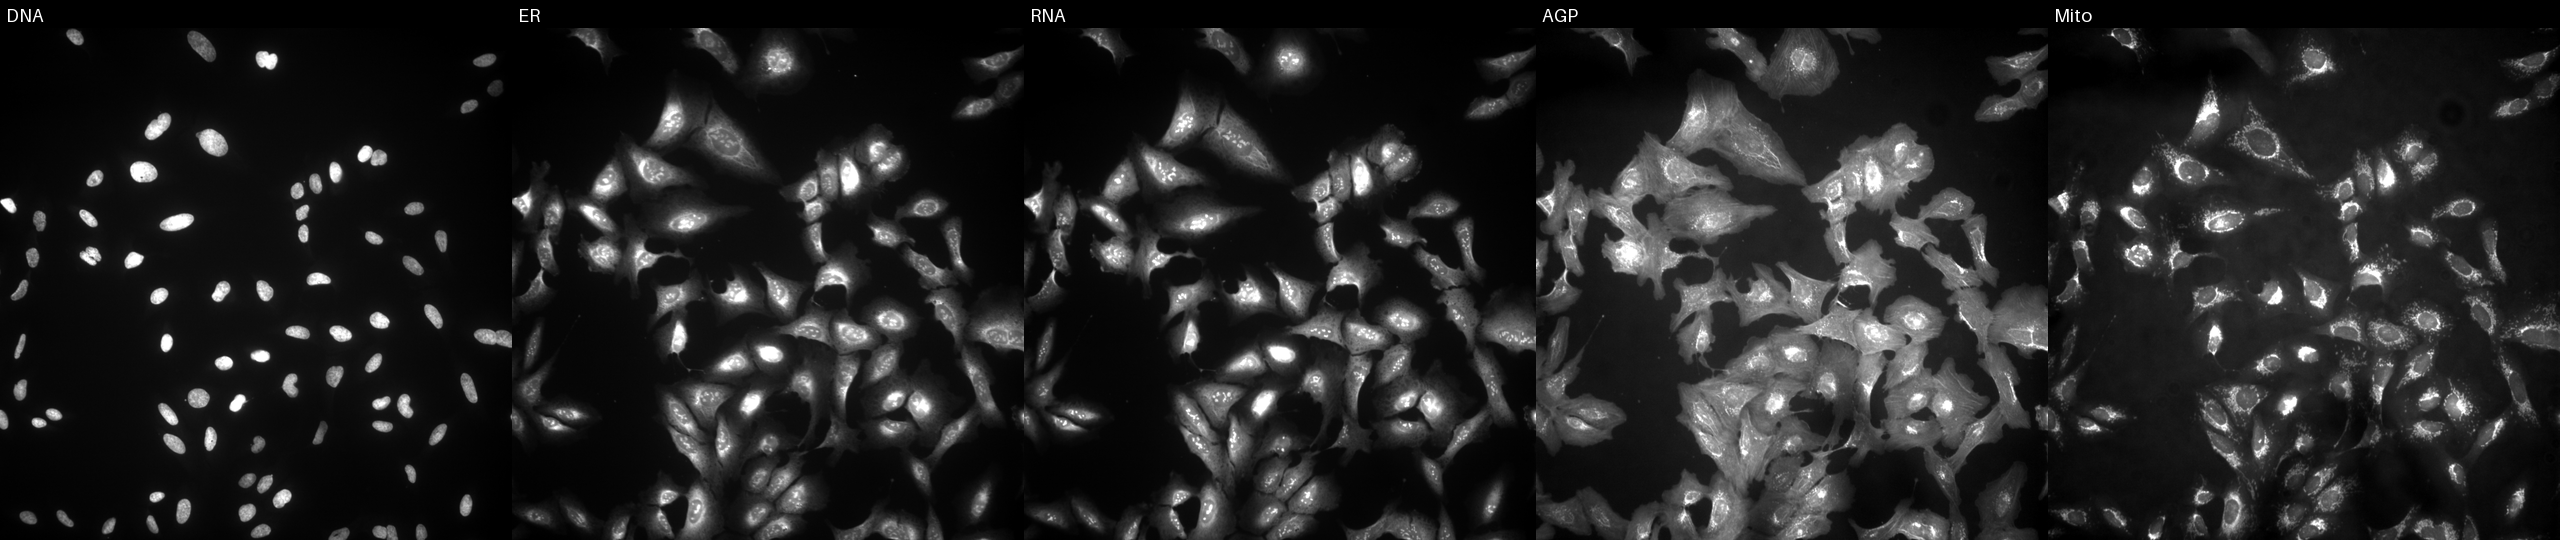
High-content fluorescence microscopy (Cell Painting). Cell line: U2OS. Perturbation: transduced with an ORF construct for DNAJC16. Channels (left→right): DNA (nuclei); ER (endoplasmic reticulum); RNA (nucleoli and cytoplasmic RNA); AGP (actin cytoskeleton, Golgi, and plasma membrane); Mito (mitochondria). Source 4, plate BR00123506, well F13.